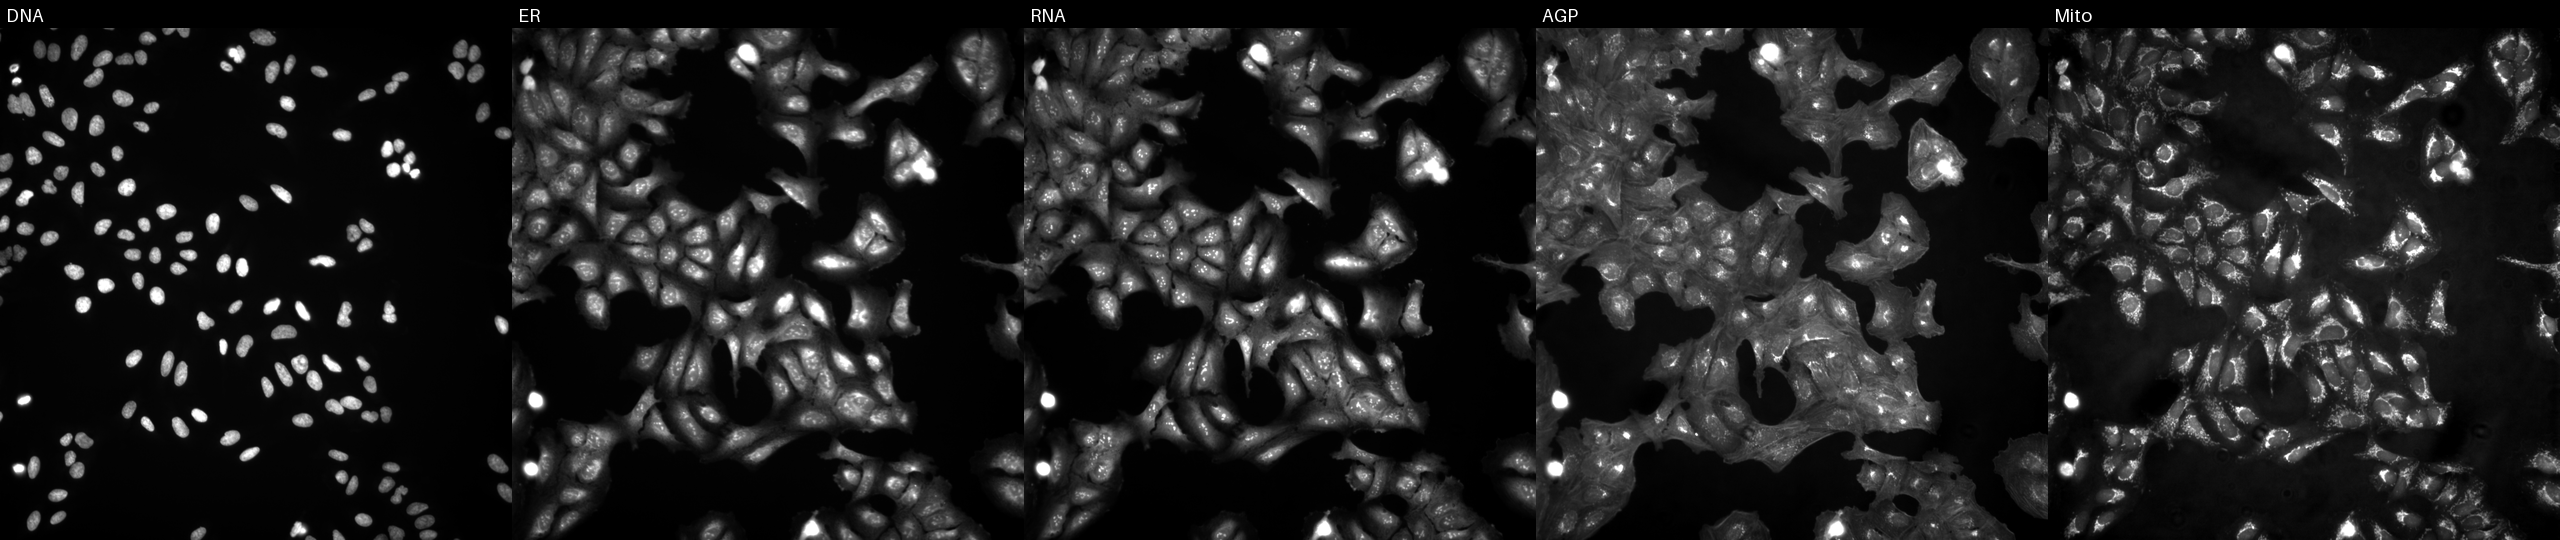
Five-channel Cell Painting image of U2OS cells in an empty control well (no perturbation) (JUMP id JCP2022_999999). The five panels, left to right, show Hoechst 33342, concanavalin A, SYTO 14, phalloidin and WGA, MitoTracker.